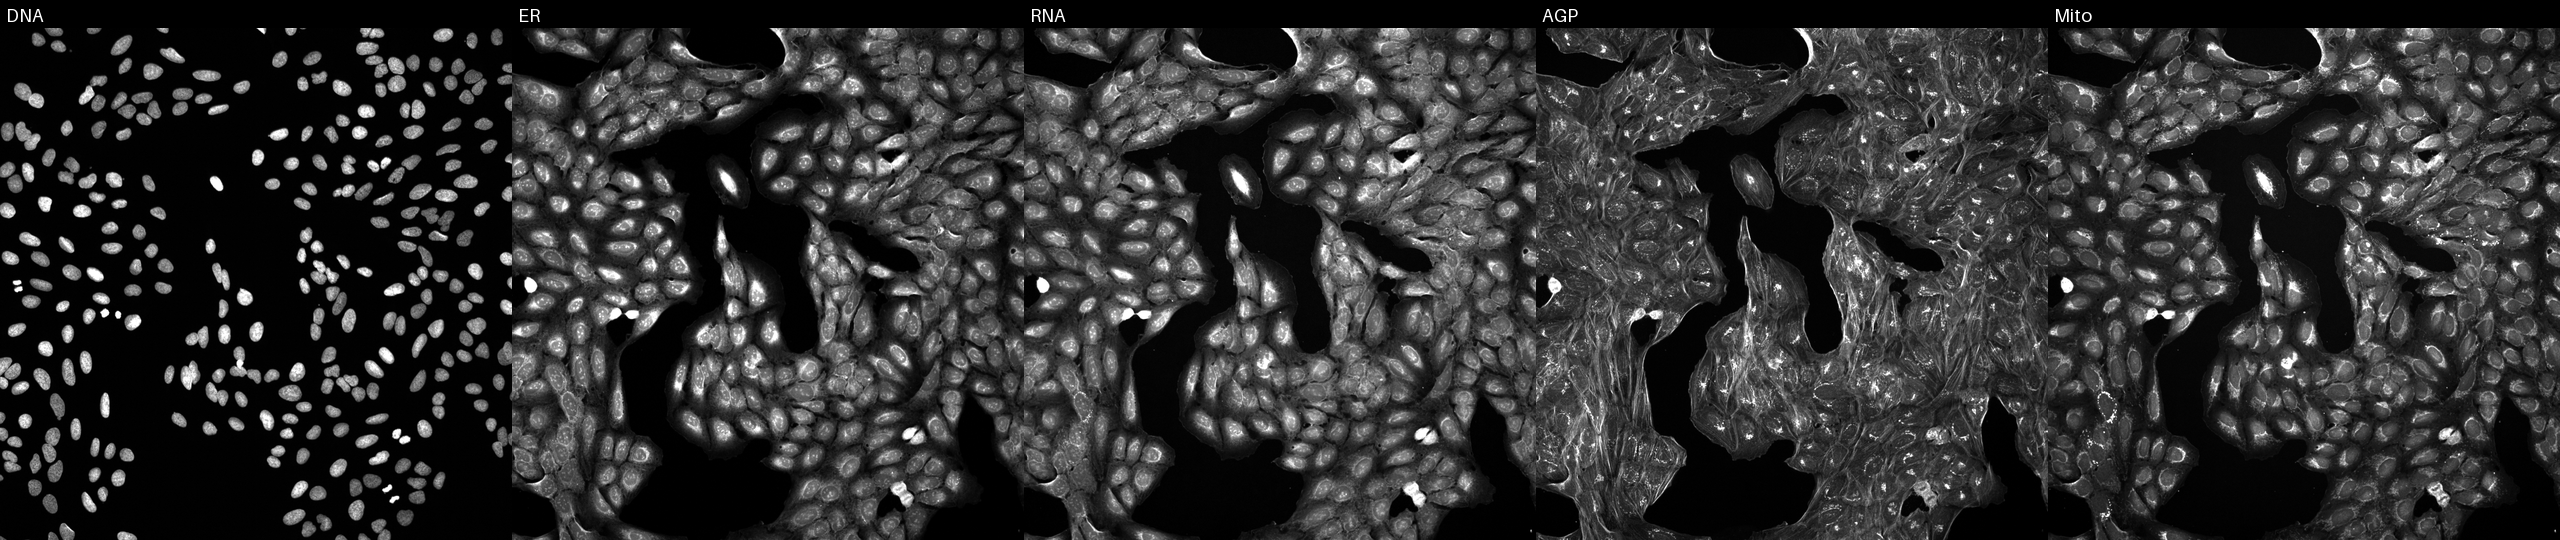
From left to right: DNA, ER, RNA, AGP, and Mito. U2OS osteosarcoma cells treated with a small-molecule compound. Cell Painting assay, JUMP-CP dataset. Source 5, plate APTJUM105, well I10.